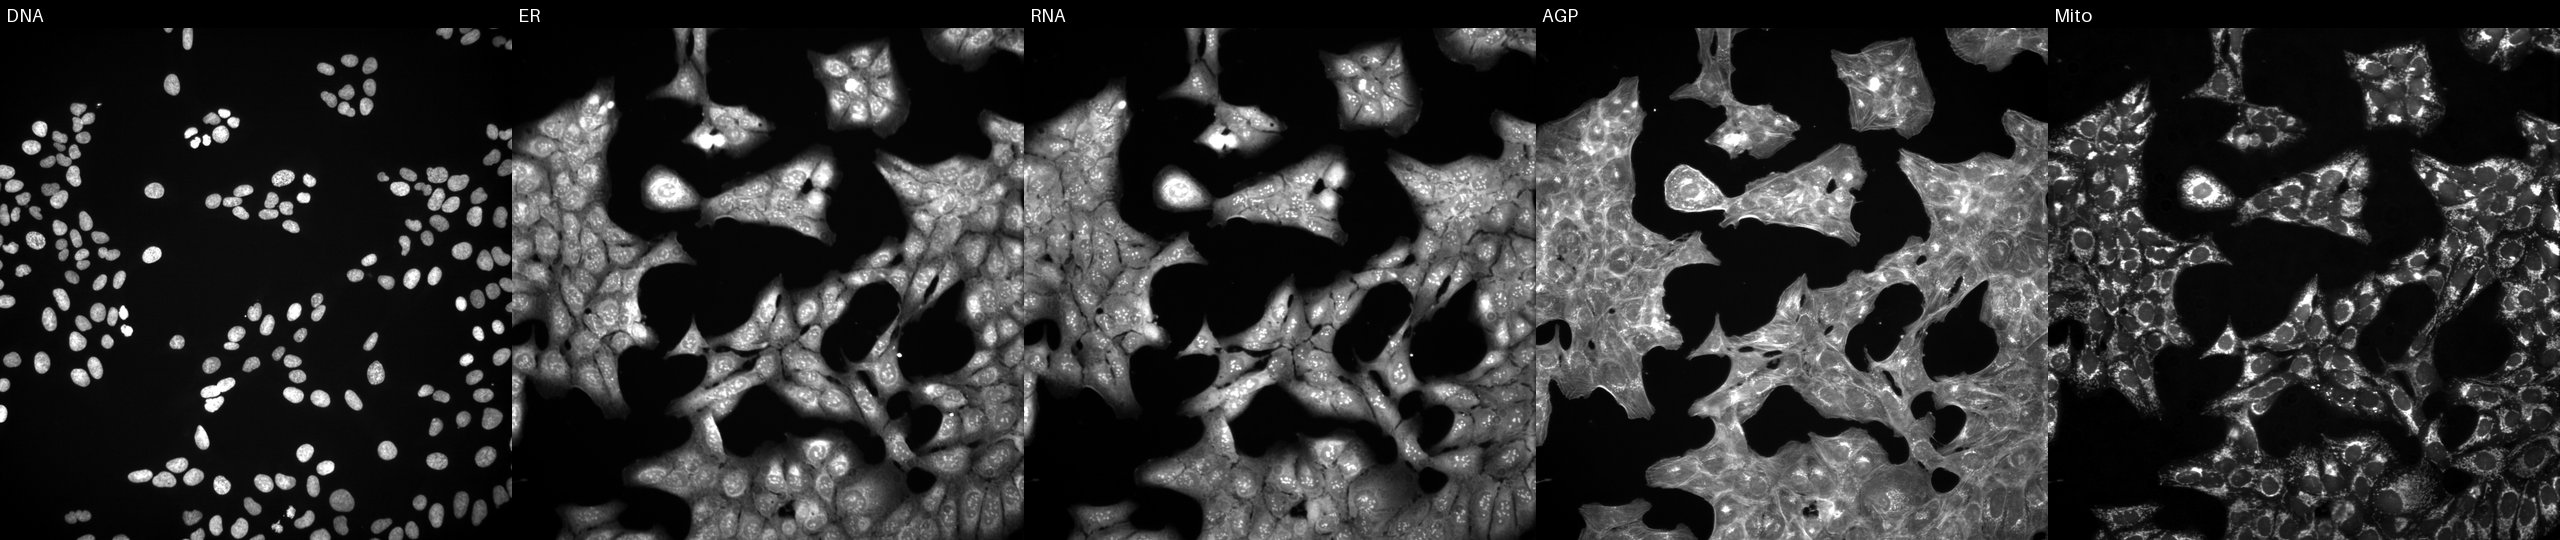
This image strip shows the five Cell Painting channels for a single field of U2OS cells treated with LY2109761 (positive-control compound). Panels show, left to right, DNA (nuclei); ER (endoplasmic reticulum); RNA (nucleoli and cytoplasmic RNA); AGP (actin cytoskeleton, Golgi, and plasma membrane); Mito (mitochondria).